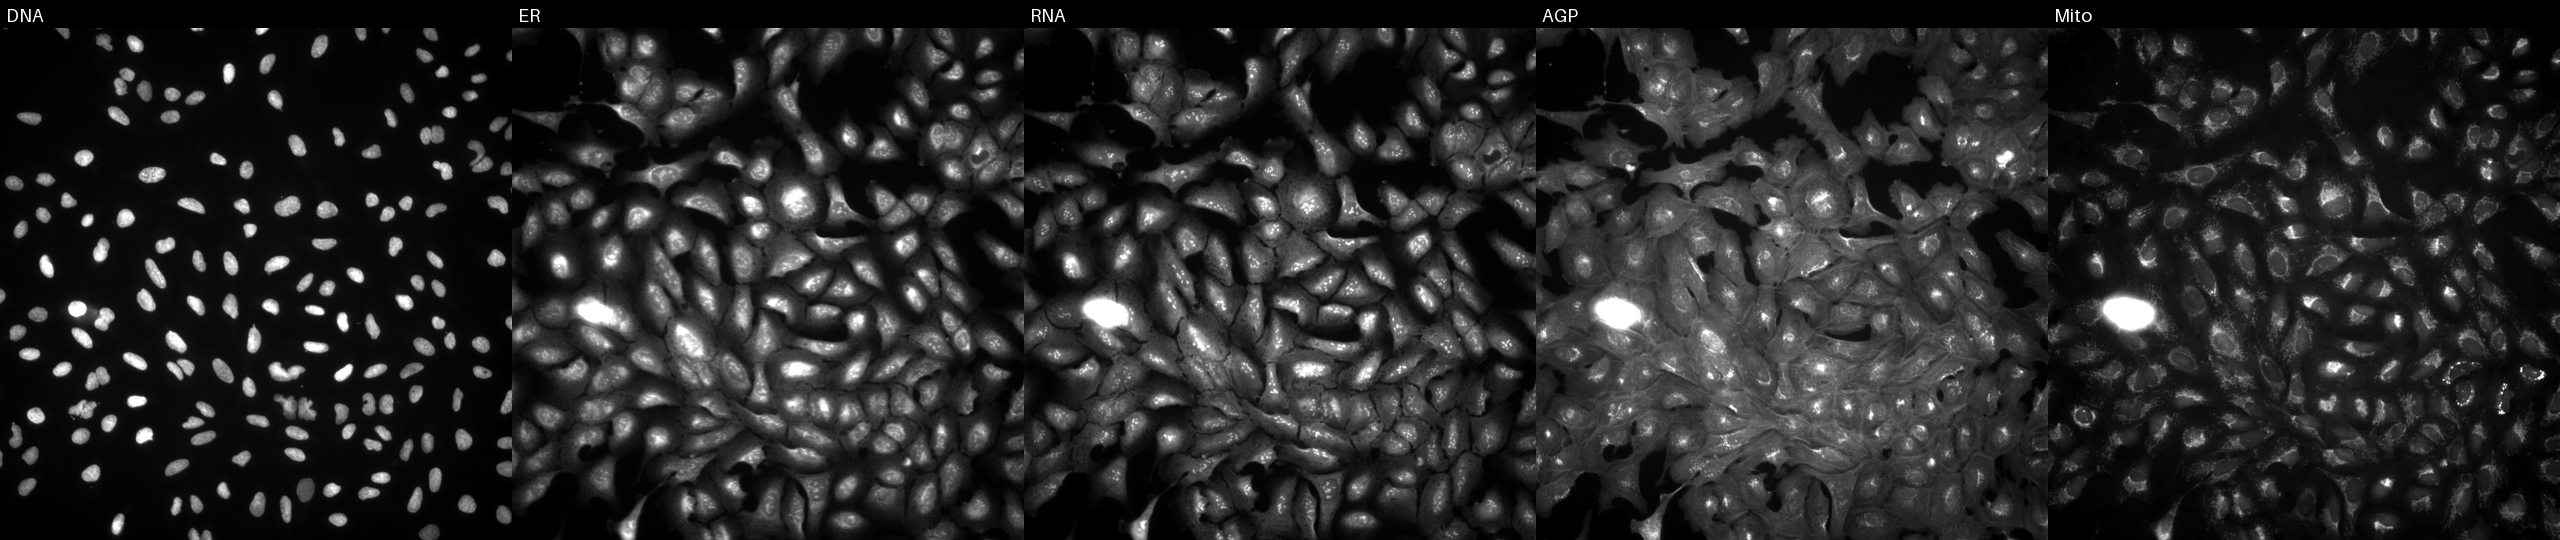
Channels (left→right): DNA (nuclei); ER (endoplasmic reticulum); RNA (nucleoli and cytoplasmic RNA); AGP (actin cytoskeleton, Golgi, and plasma membrane); Mito (mitochondria). U2OS osteosarcoma cells transduced with an ORF construct for SNRPD2. Cell Painting assay, JUMP-CP dataset.